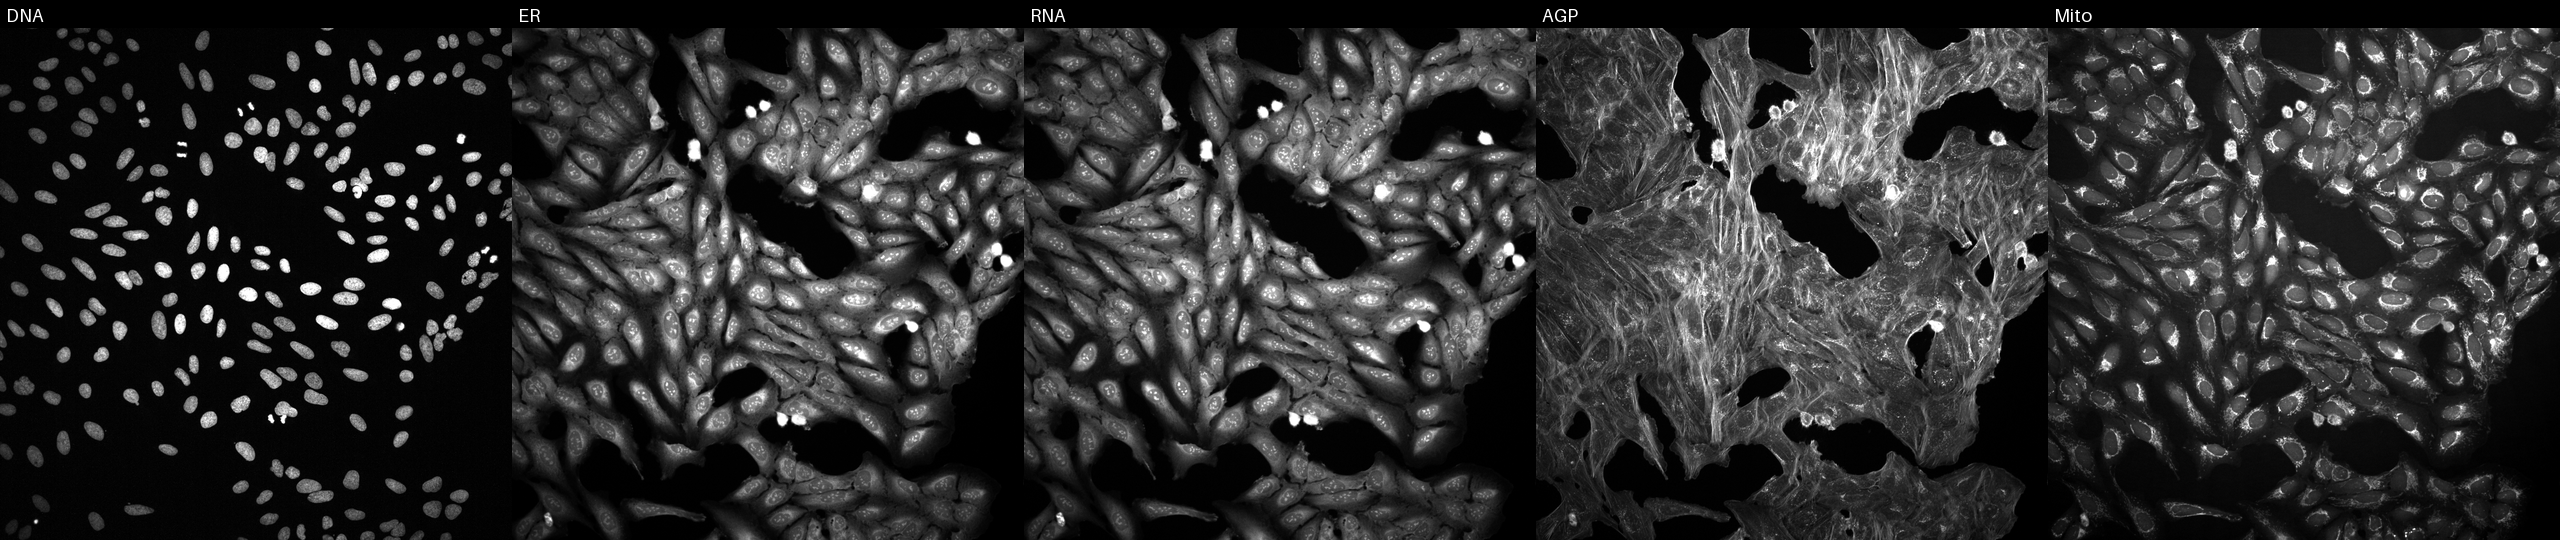
JUMP Cell Painting — TARGET2 plate. U2OS cells perturbed with a small-molecule compound (InChIKey LQERMDXPGNOJCT-UHFFFAOYSA-N) [SMILES: CNC1C(=O)NC2Cc3ccc(cc3)Oc3cc4cc(c3OC3OC(C(=O)O)C(O)C(O)C3NC(=O)CCCCCCCCC(C)C)Oc3ccc(cc3Cl)C(O)c3[nH]c(O)c(c5ccc(O)c(c5)c5c(OC6OC(CO)C(O)C(O)C6O)cc(O)cc5c(=C(O)NCCCN(C)C)[nH]c3O)NC(=O)C4NC(=O)C(NC2=O)c2cc(cc(O)c2Cl)Oc2cc1ccc2O] (JUMP id JCP2022_051043). From left to right: DNA (nuclei); ER (endoplasmic reticulum); RNA (nucleoli and cytoplasmic RNA); AGP (actin cytoskeleton, Golgi, and plasma membrane); Mito (mitochondria).